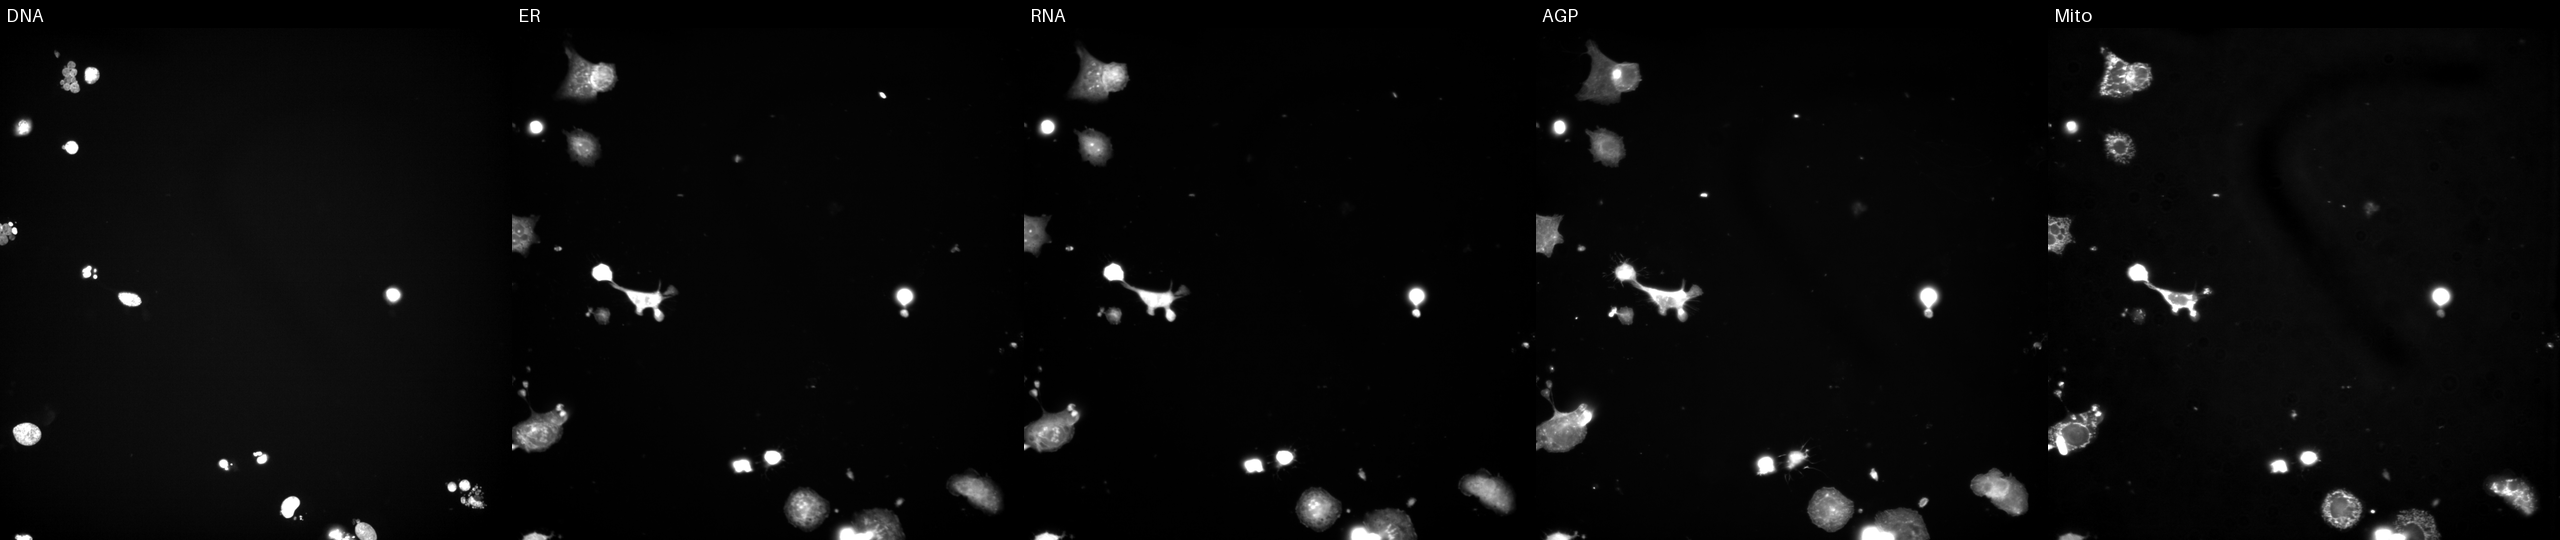
U2OS cells, Cell Painting assay, treated with a small-molecule compound (InChIKey MTJHLONVHHPNSI-UHFFFAOYSA-N). The five panels, left to right, show DNA, ER, RNA, AGP, and Mito. Each panel is percentile-stretched 16-bit fluorescence.